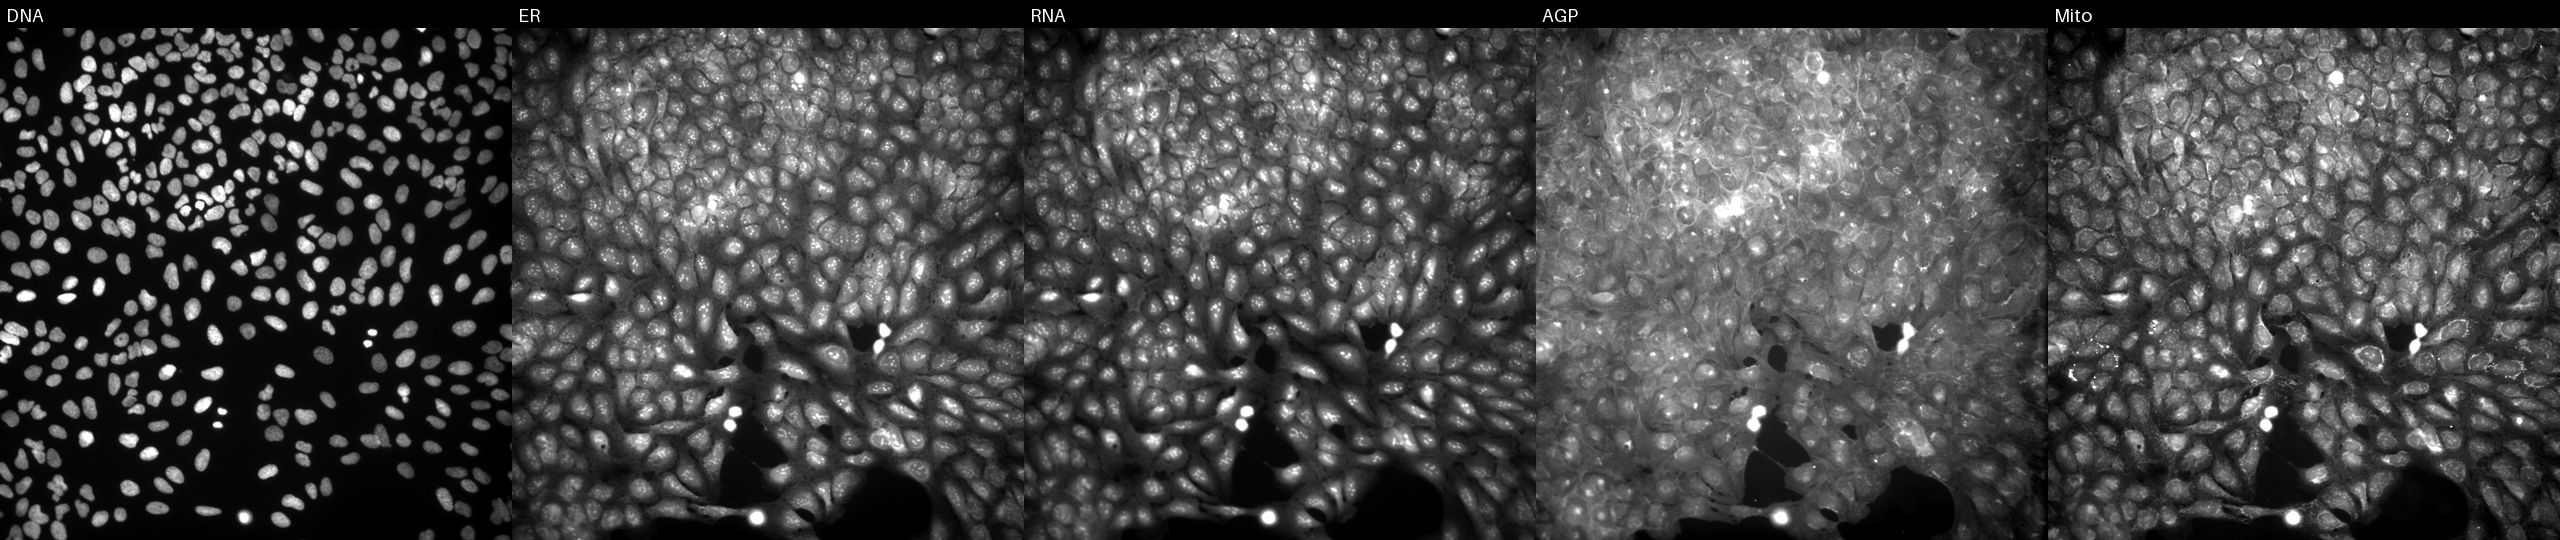
JUMP Cell Painting — COMPOUND plate. U2OS cells perturbed with a small-molecule compound. Channels (left→right): Hoechst 33342, concanavalin A, SYTO 14, phalloidin and WGA, MitoTracker.